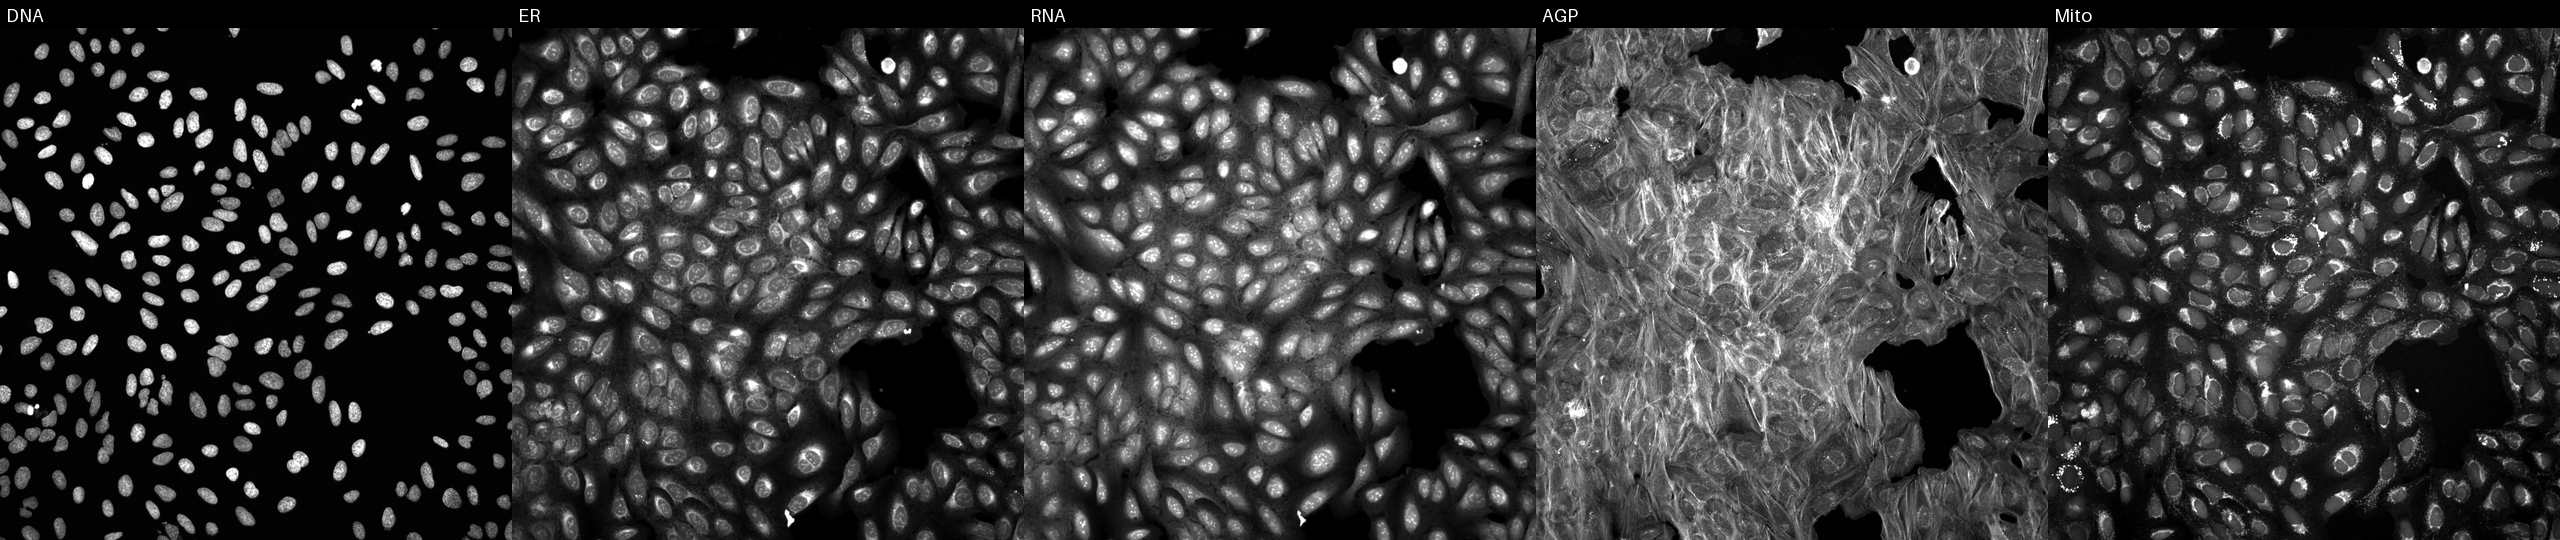
High-content fluorescence microscopy (Cell Painting). Cell line: U2OS. Perturbation: exposed to a small-molecule compound (InChIKey UXCBSCGIKWMPTO-UHFFFAOYSA-N). Panels show, left to right, Hoechst 33342, concanavalin A, SYTO 14, phalloidin and WGA, MitoTracker. Source 6, plate 110000293083, well J22.